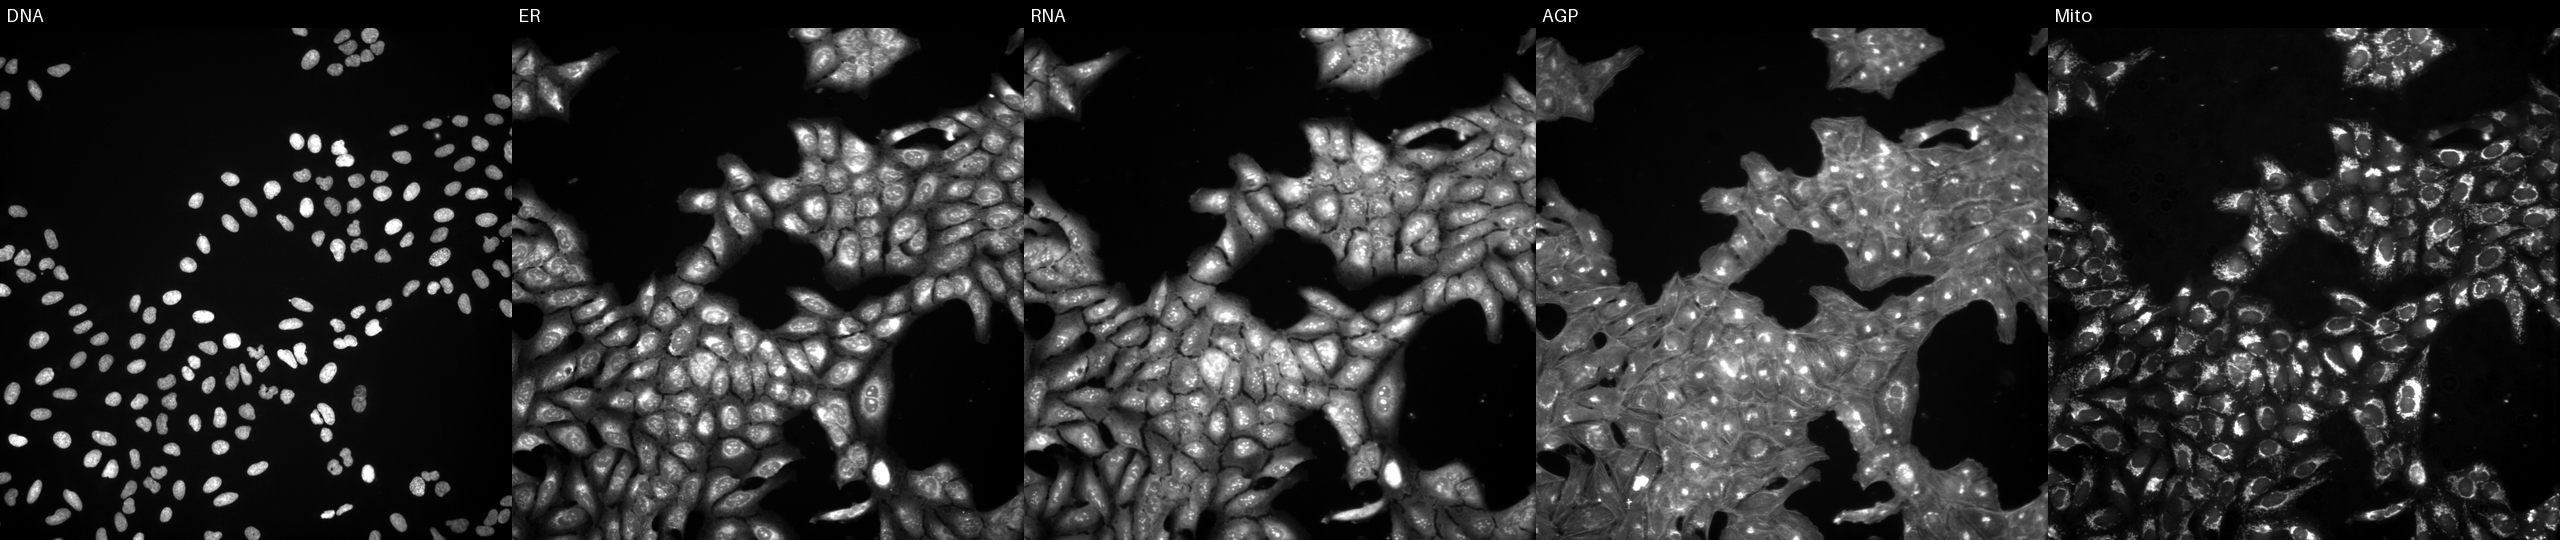
High-content fluorescence microscopy (Cell Painting). Cell line: U2OS. Perturbation: treated with a small-molecule compound (InChIKey AFMYZODMVMHWJR-UHFFFAOYSA-N). Channels (left→right): DNA (nuclei); ER (endoplasmic reticulum); RNA (nucleoli and cytoplasmic RNA); AGP (actin cytoskeleton, Golgi, and plasma membrane); Mito (mitochondria).